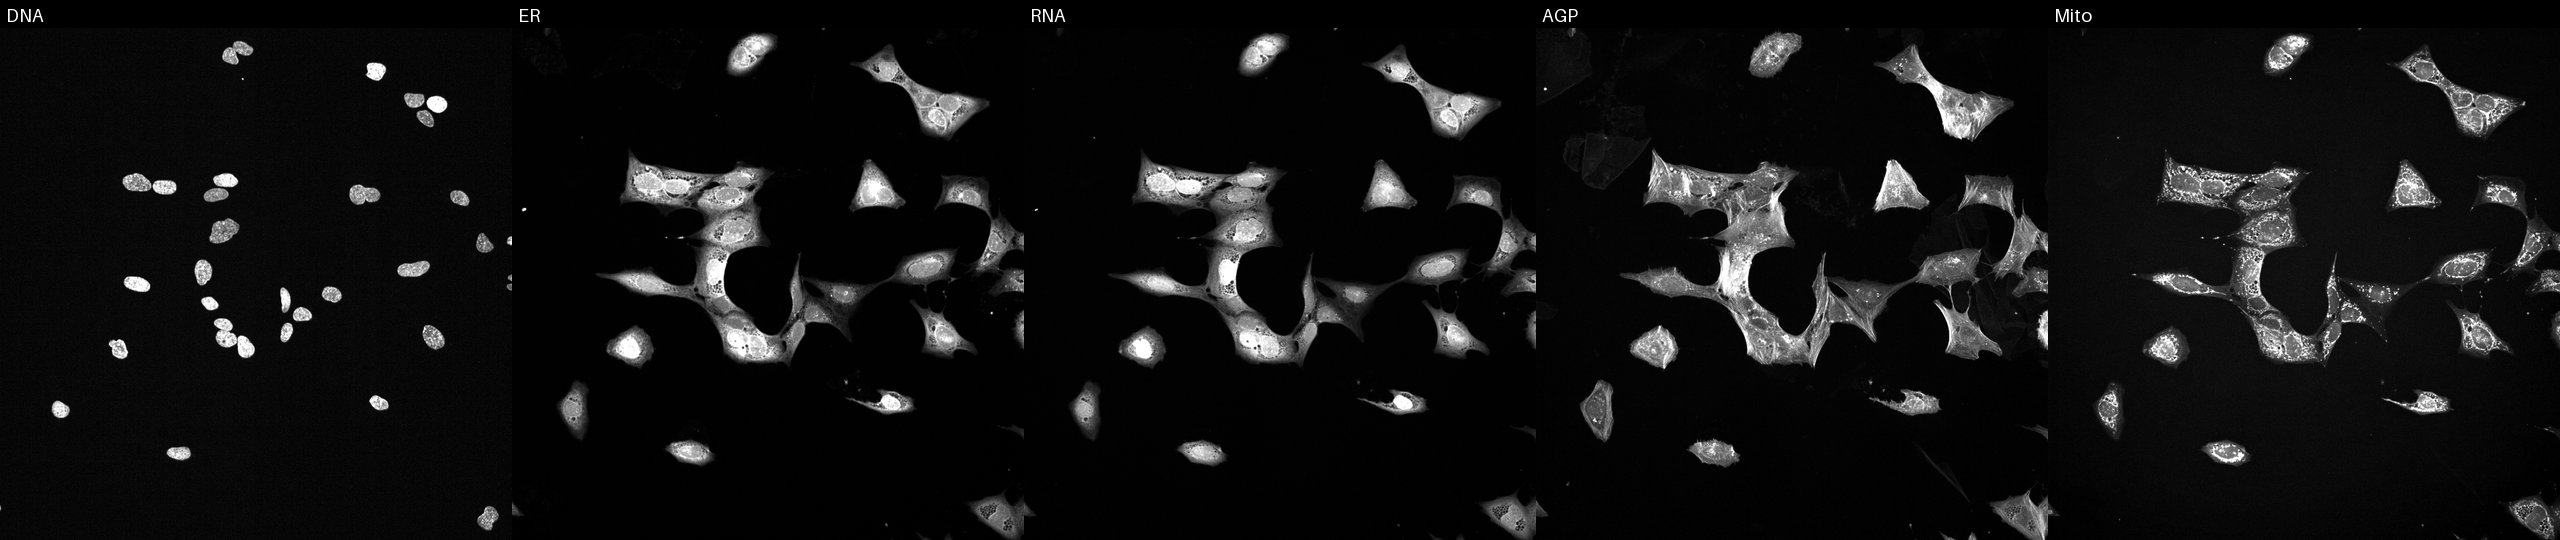
Five-channel Cell Painting image of U2OS cells treated with a small-molecule compound (InChIKey XLSYZSRXVVCHLS-UHFFFAOYSA-N) [SMILES: COCCN1CCN(Cc2ccc(-c3[nH]nc4c3C(=O)c3c(NC(=O)NN5CCOCC5)cccc3-4)cc2)CC1] (JUMP id JCP2022_104437). The five panels, left to right, show Hoechst 33342, concanavalin A, SYTO 14, phalloidin and WGA, MitoTracker.